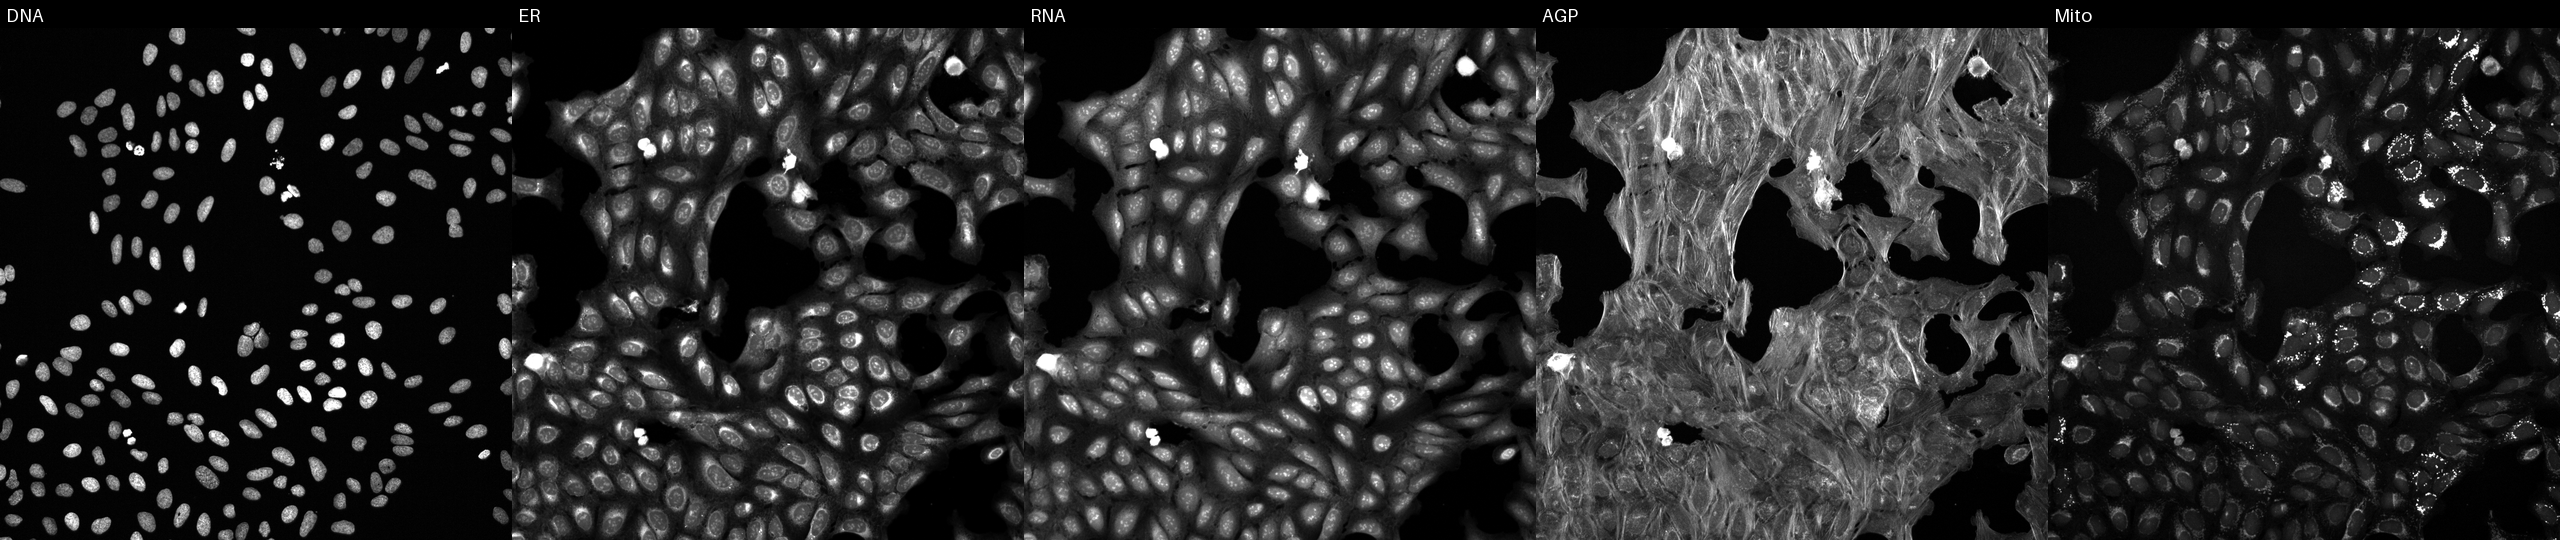
Five-channel Cell Painting image of U2OS cells perturbed with a small-molecule compound (InChIKey RIKMMFOAQPJVMX-UHFFFAOYSA-N). From left to right: Hoechst 33342, concanavalin A, SYTO 14, phalloidin and WGA, MitoTracker.